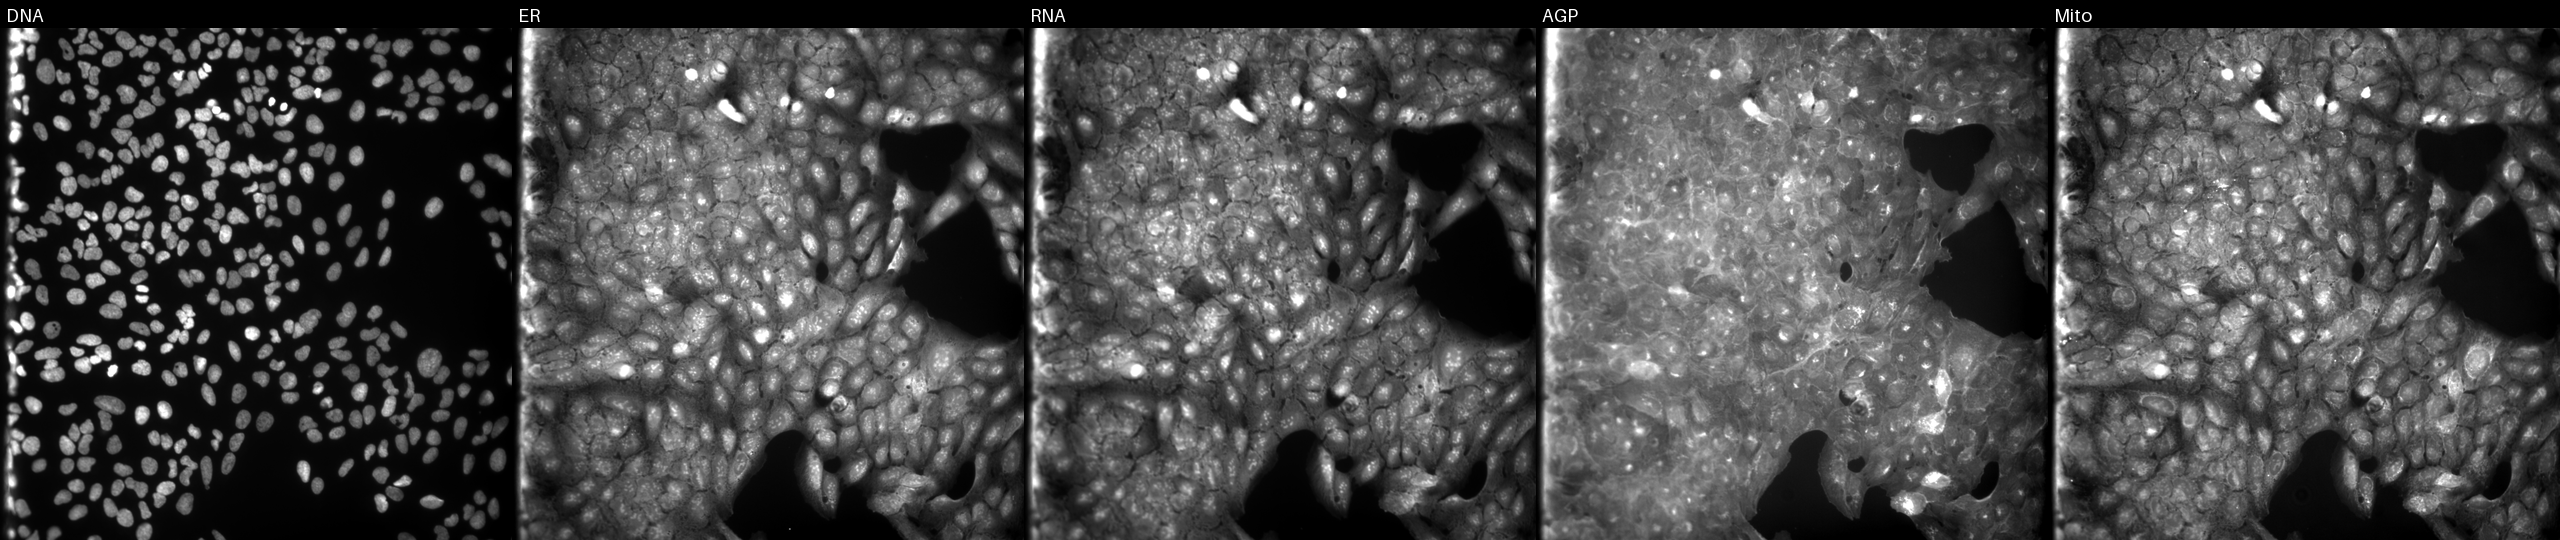
This image strip shows the five Cell Painting channels for a single field of U2OS cells exposed to a small-molecule compound (InChIKey GVEFQSYZTXFZIC-UHFFFAOYSA-N) (JUMP id JCP2022_027995). Panels show, left to right, Hoechst 33342, concanavalin A, SYTO 14, phalloidin and WGA, MitoTracker.